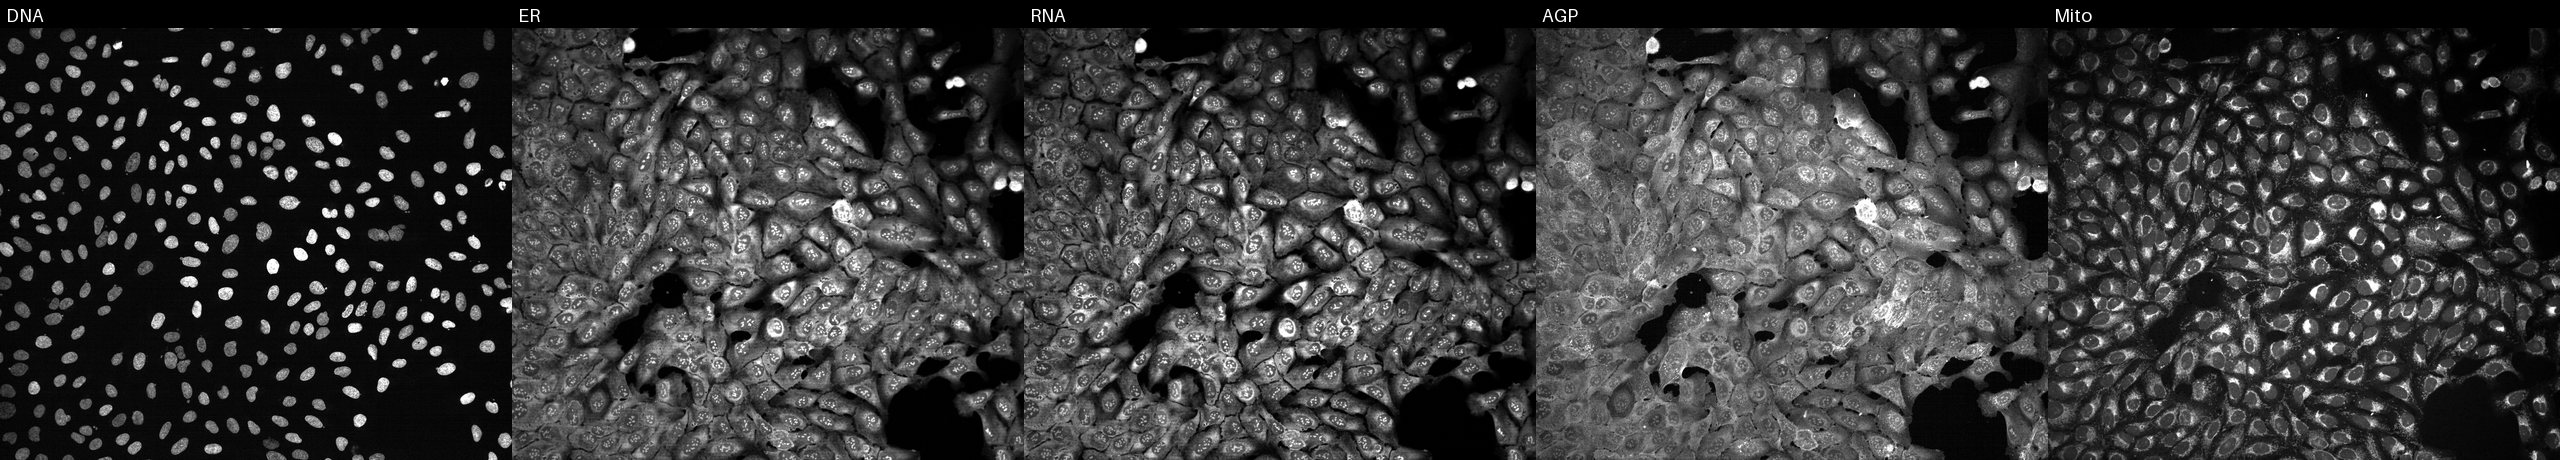
U2OS cells, Cell Painting assay, following CRISPR knockout of SGMS1. Channels (left→right): DNA (nuclei); ER (endoplasmic reticulum); RNA (nucleoli and cytoplasmic RNA); AGP (actin cytoskeleton, Golgi, and plasma membrane); Mito (mitochondria). Each panel is percentile-stretched 16-bit fluorescence.